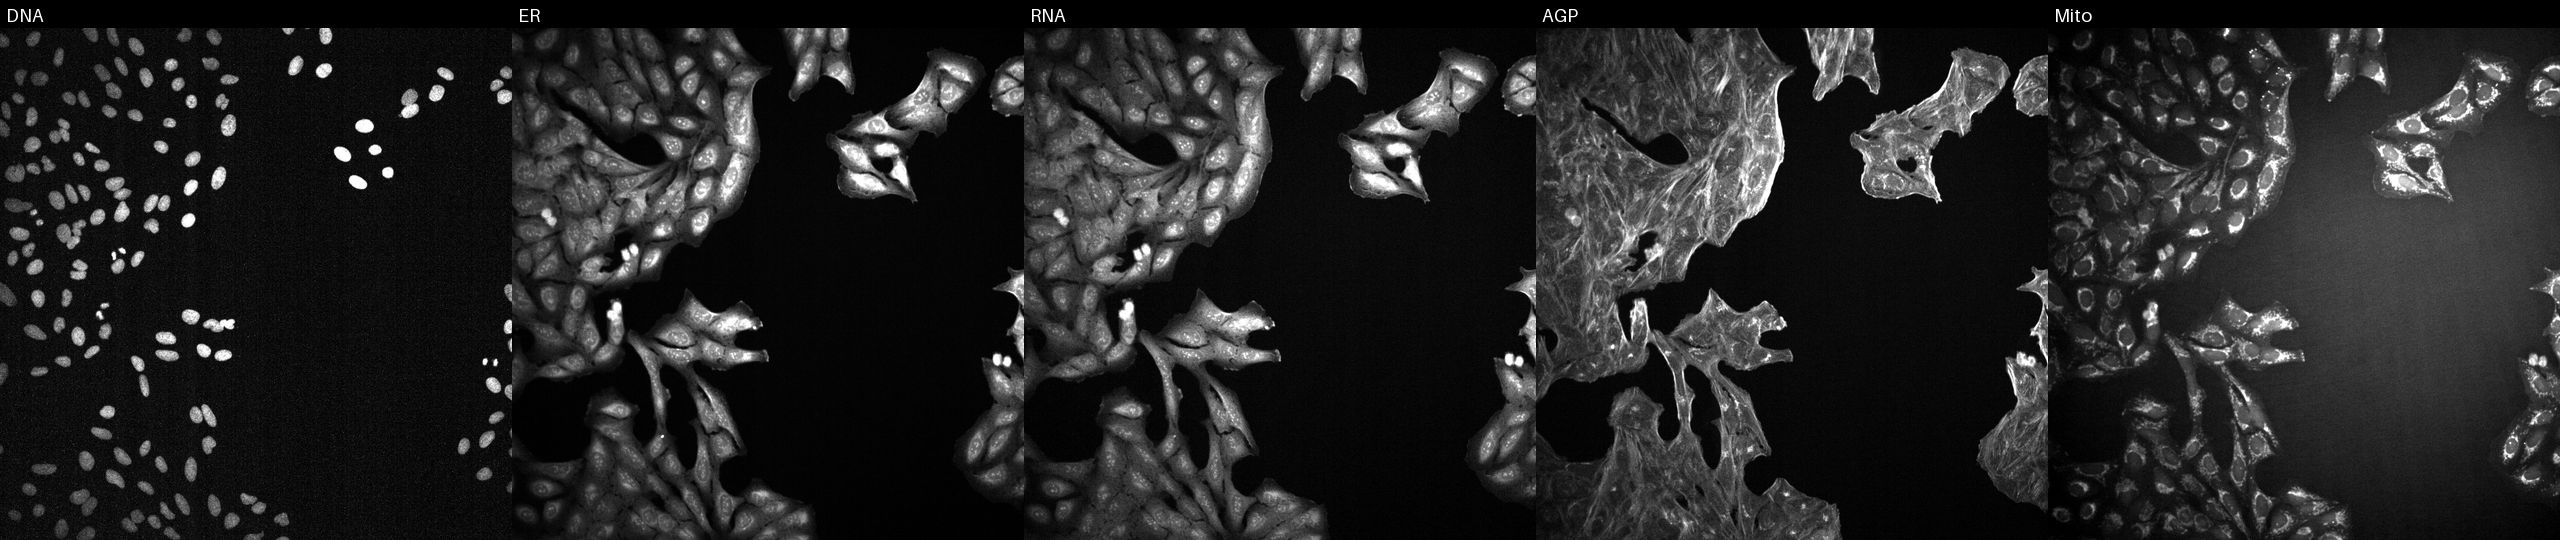
U2OS cells, Cell Painting assay, treated with a small-molecule compound (InChIKey PMXMIIMHBWHSKN-UHFFFAOYSA-N). From left to right: DNA (nuclei); ER (endoplasmic reticulum); RNA (nucleoli and cytoplasmic RNA); AGP (actin cytoskeleton, Golgi, and plasma membrane); Mito (mitochondria). Each panel is percentile-stretched 16-bit fluorescence. Source 2, plate 1053599503, well F04.